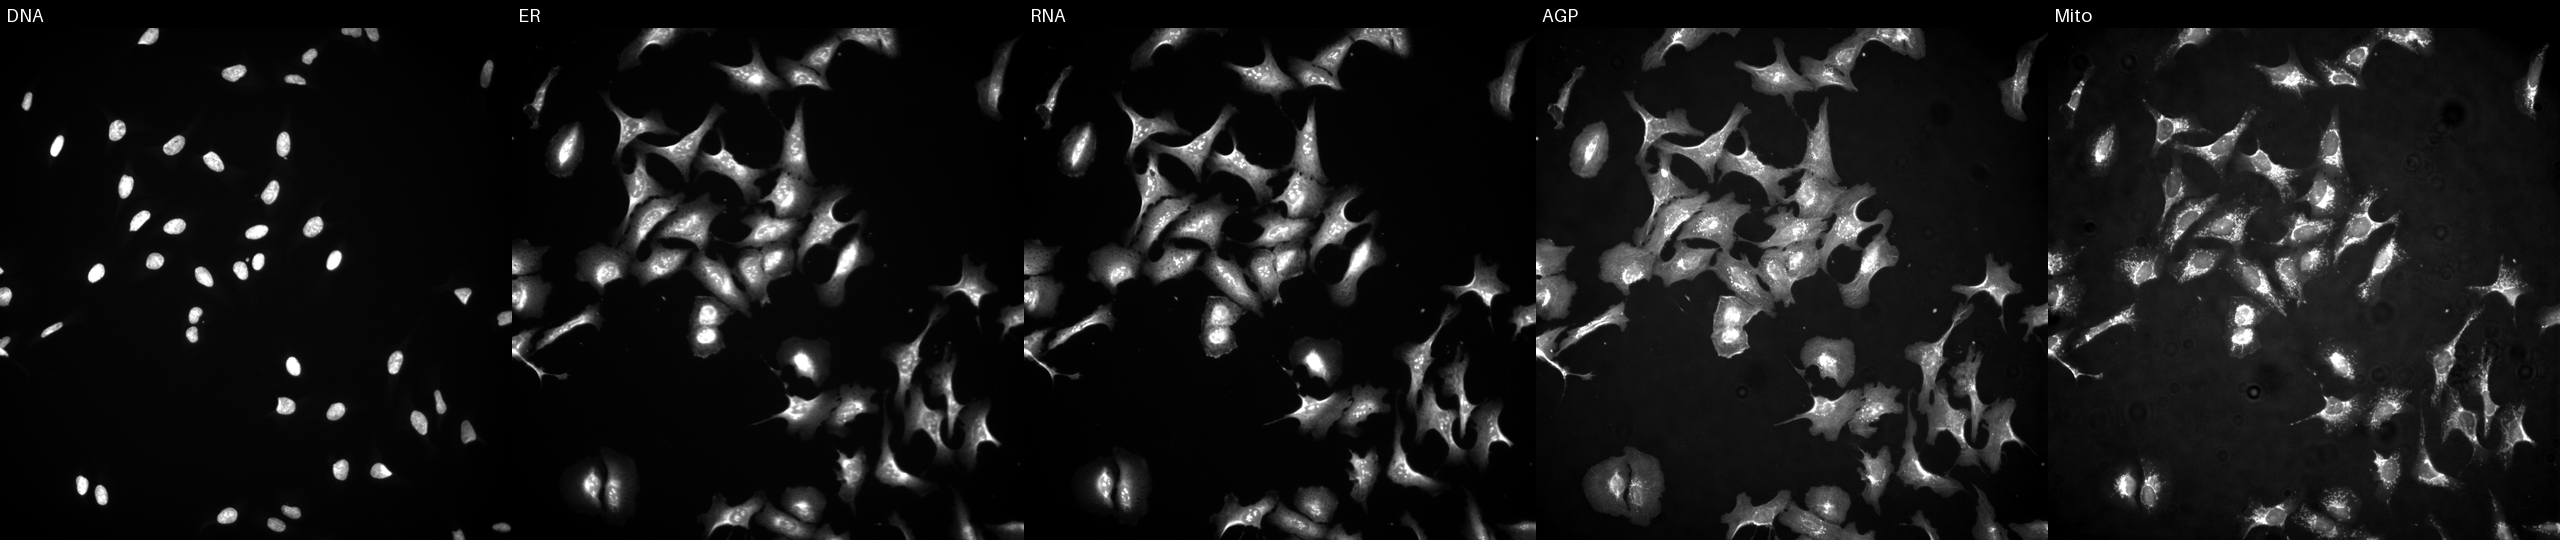
This image strip shows the five Cell Painting channels for a single field of U2OS cells transduced with an ORF construct for TP53I11 (JUMP id JCP2022_910620). The five panels, left to right, show Hoechst 33342, concanavalin A, SYTO 14, phalloidin and WGA, MitoTracker.